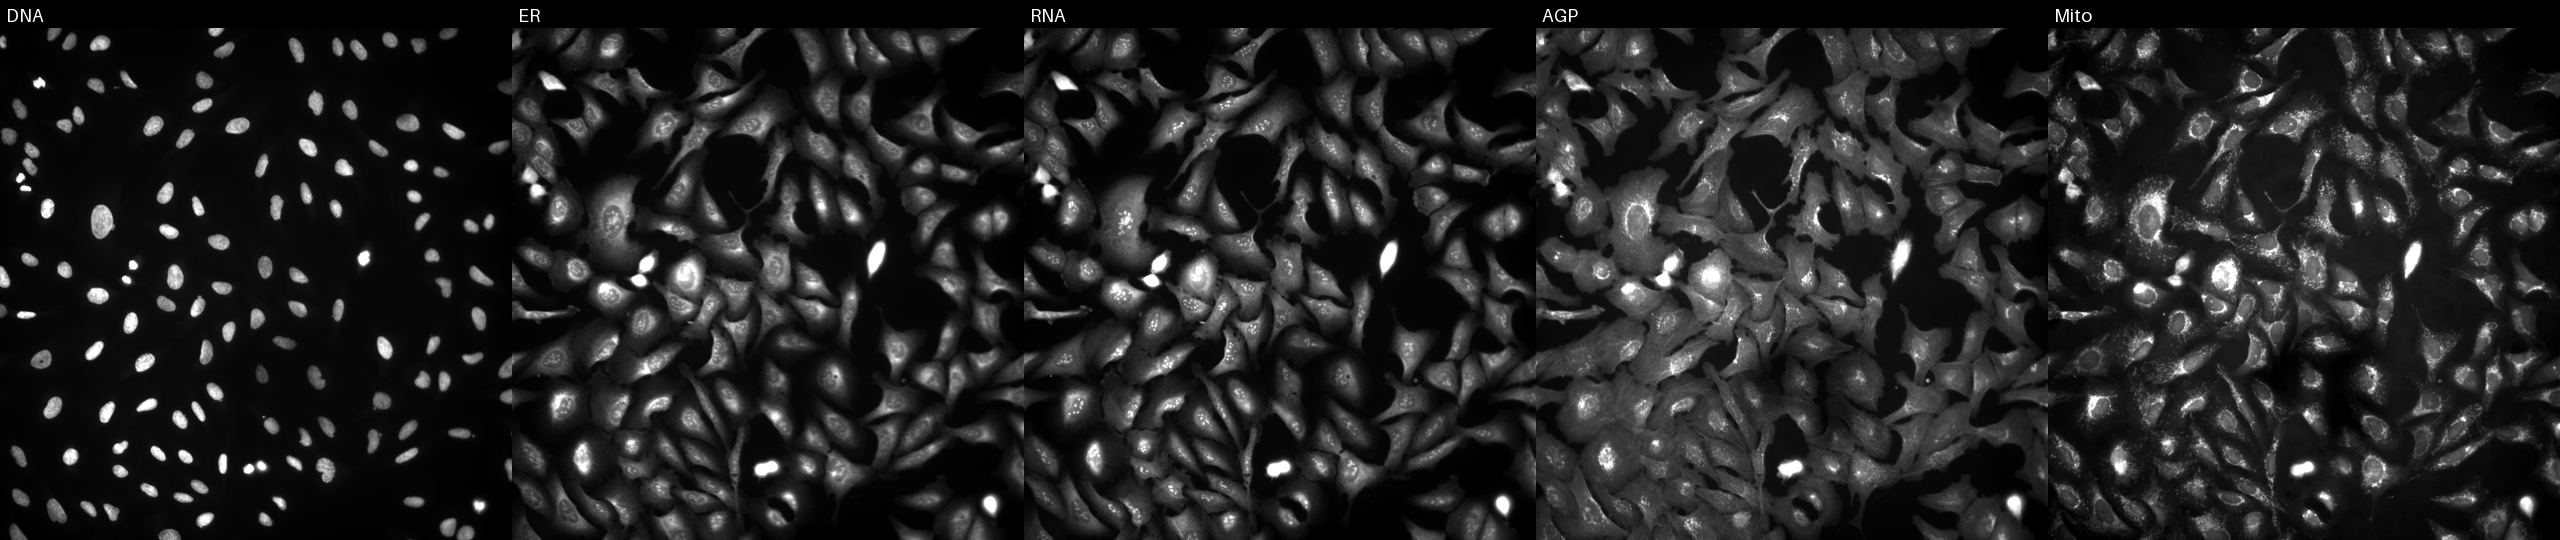
JUMP Cell Painting — ORF plate. U2OS cells overexpressing TLR3 via ORF transduction. The five panels, left to right, show DNA, ER, RNA, AGP, and Mito. Source 4, plate BR00124790, well N22.